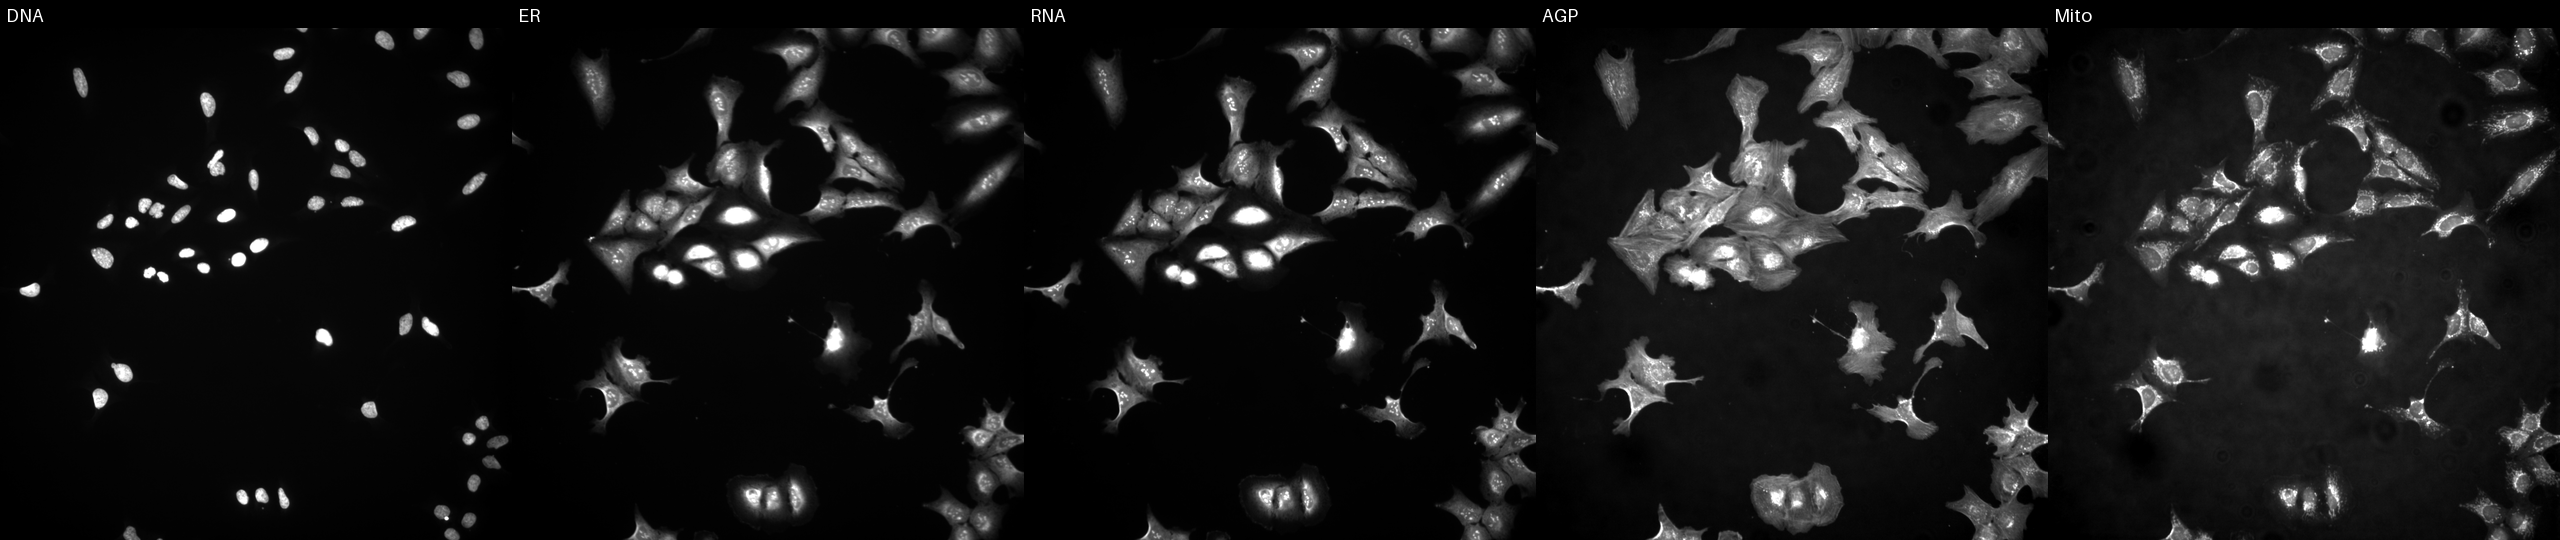
JUMP Cell Painting — ORF plate. U2OS cells with NID2 overexpressed (ORF) (JUMP id JCP2022_910838). The five panels, left to right, show Hoechst 33342, concanavalin A, SYTO 14, phalloidin and WGA, MitoTracker. Source 4, plate BR00124784, well I15.